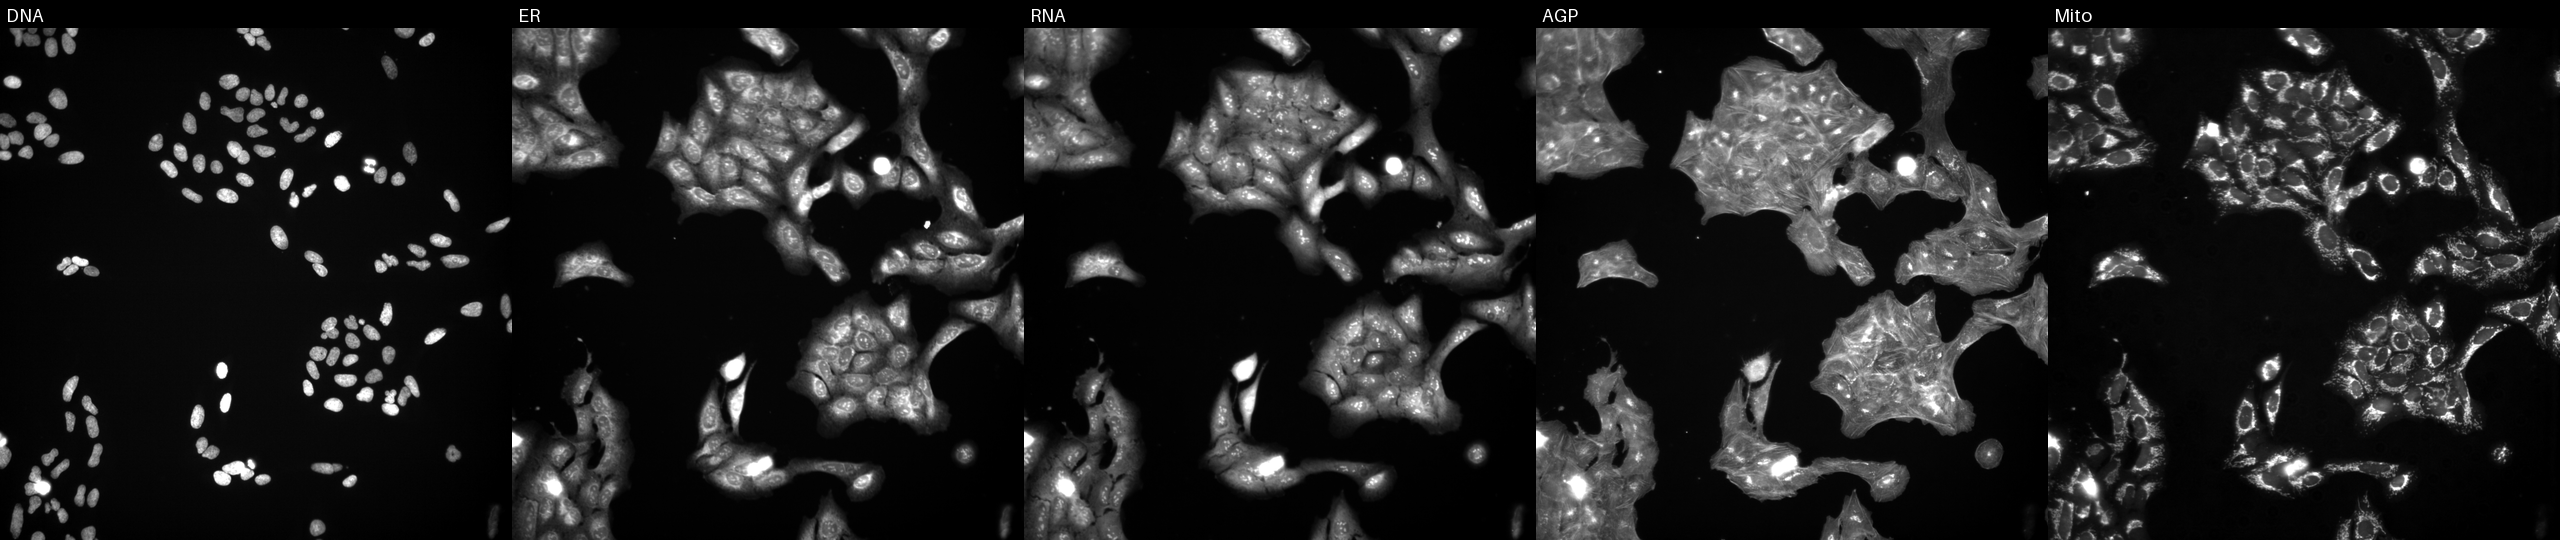
High-content fluorescence microscopy (Cell Painting). Cell line: U2OS. Perturbation: treated with a small-molecule compound (InChIKey DHMTURDWPRKSOA-UHFFFAOYSA-N). Panels show, left to right, DNA, ER, RNA, AGP, and Mito. Source 3, plate JCPQC051, well J03.